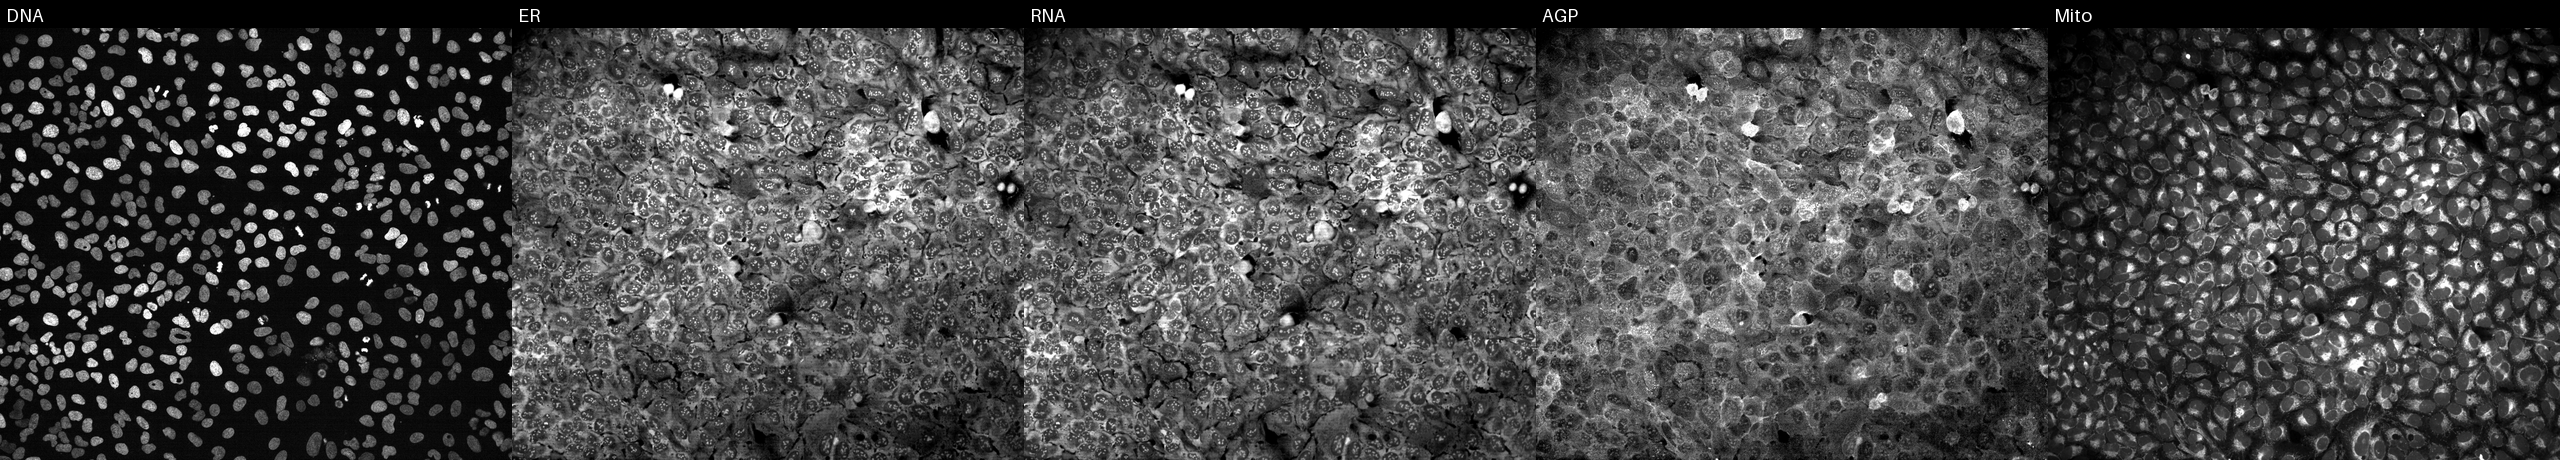
Five-channel Cell Painting image of U2OS cells following CRISPR knockout of GDI1. Channels (left→right): Hoechst 33342, concanavalin A, SYTO 14, phalloidin and WGA, MitoTracker. Source 13, plate CP-CC9-R2-02, well N11.